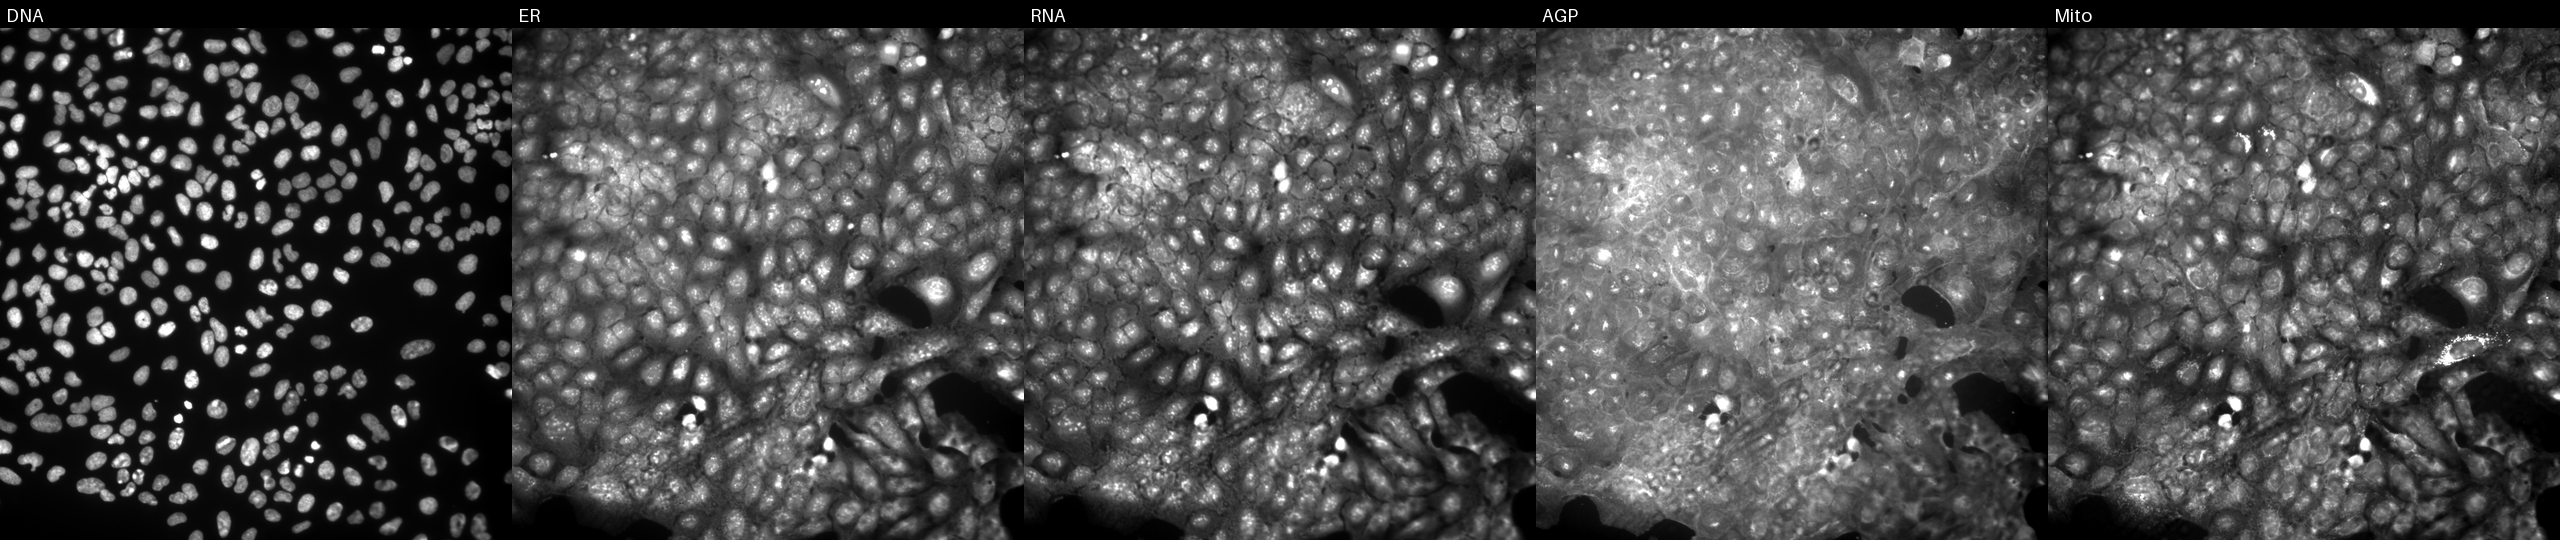
Five-channel Cell Painting image of U2OS cells exposed to a small-molecule compound (InChIKey IFINLROWOUFLMI-UHFFFAOYSA-N). Panels show, left to right, Hoechst 33342, concanavalin A, SYTO 14, phalloidin and WGA, MitoTracker.